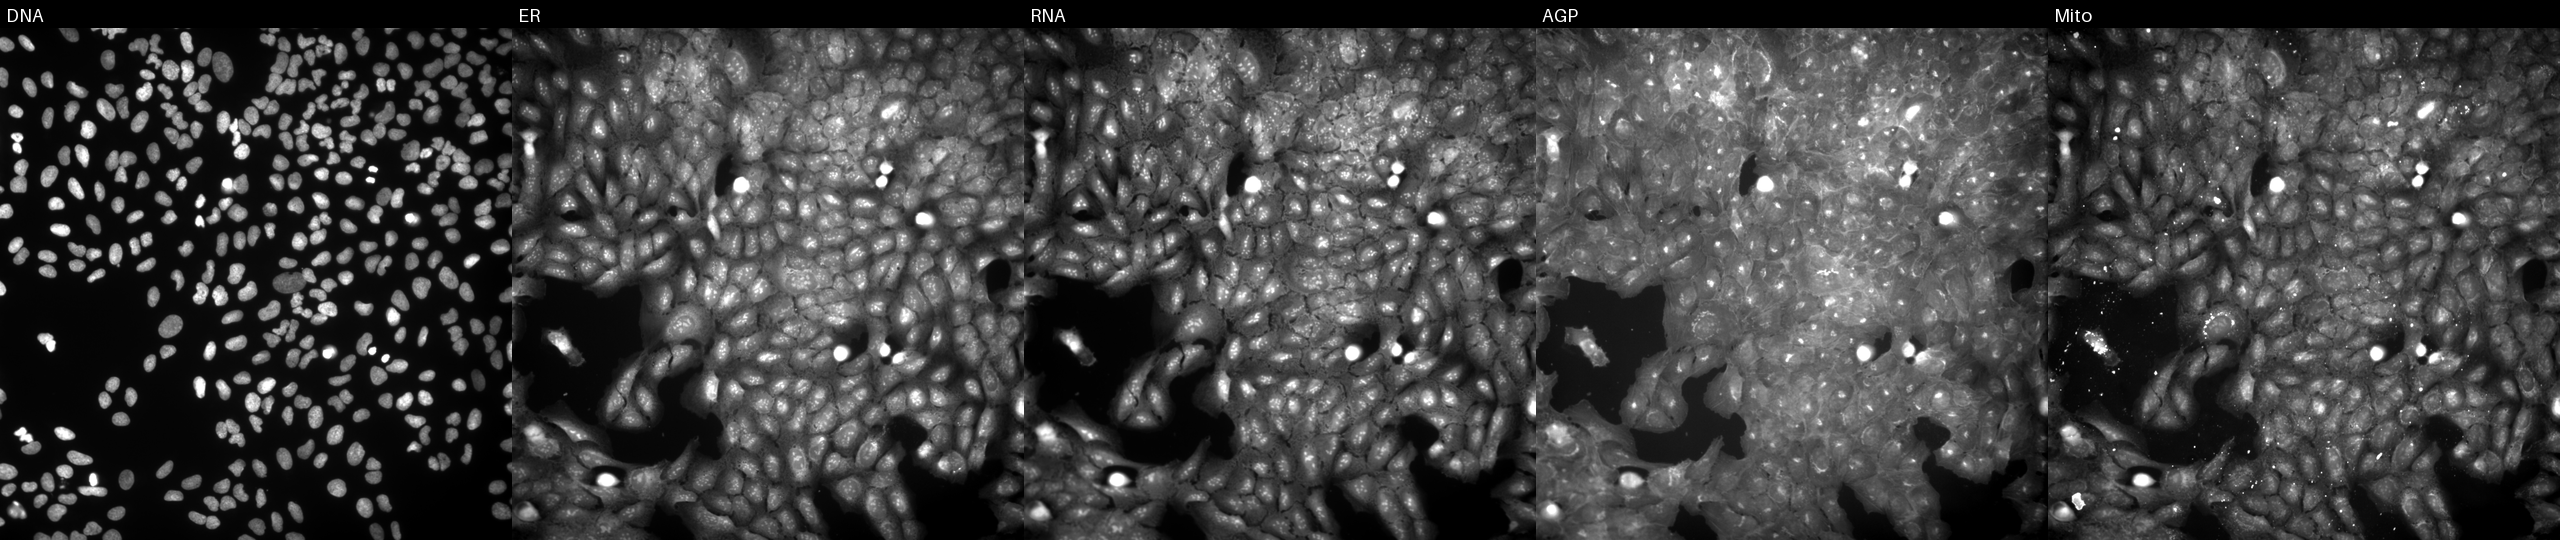
High-content fluorescence microscopy (Cell Painting). Cell line: U2OS. Perturbation: exposed to the positive-control compound TC-S-7004 (JUMP id JCP2022_012818). The five panels, left to right, show Hoechst 33342, concanavalin A, SYTO 14, phalloidin and WGA, MitoTracker. Source 9, plate GR00003382, well P25.